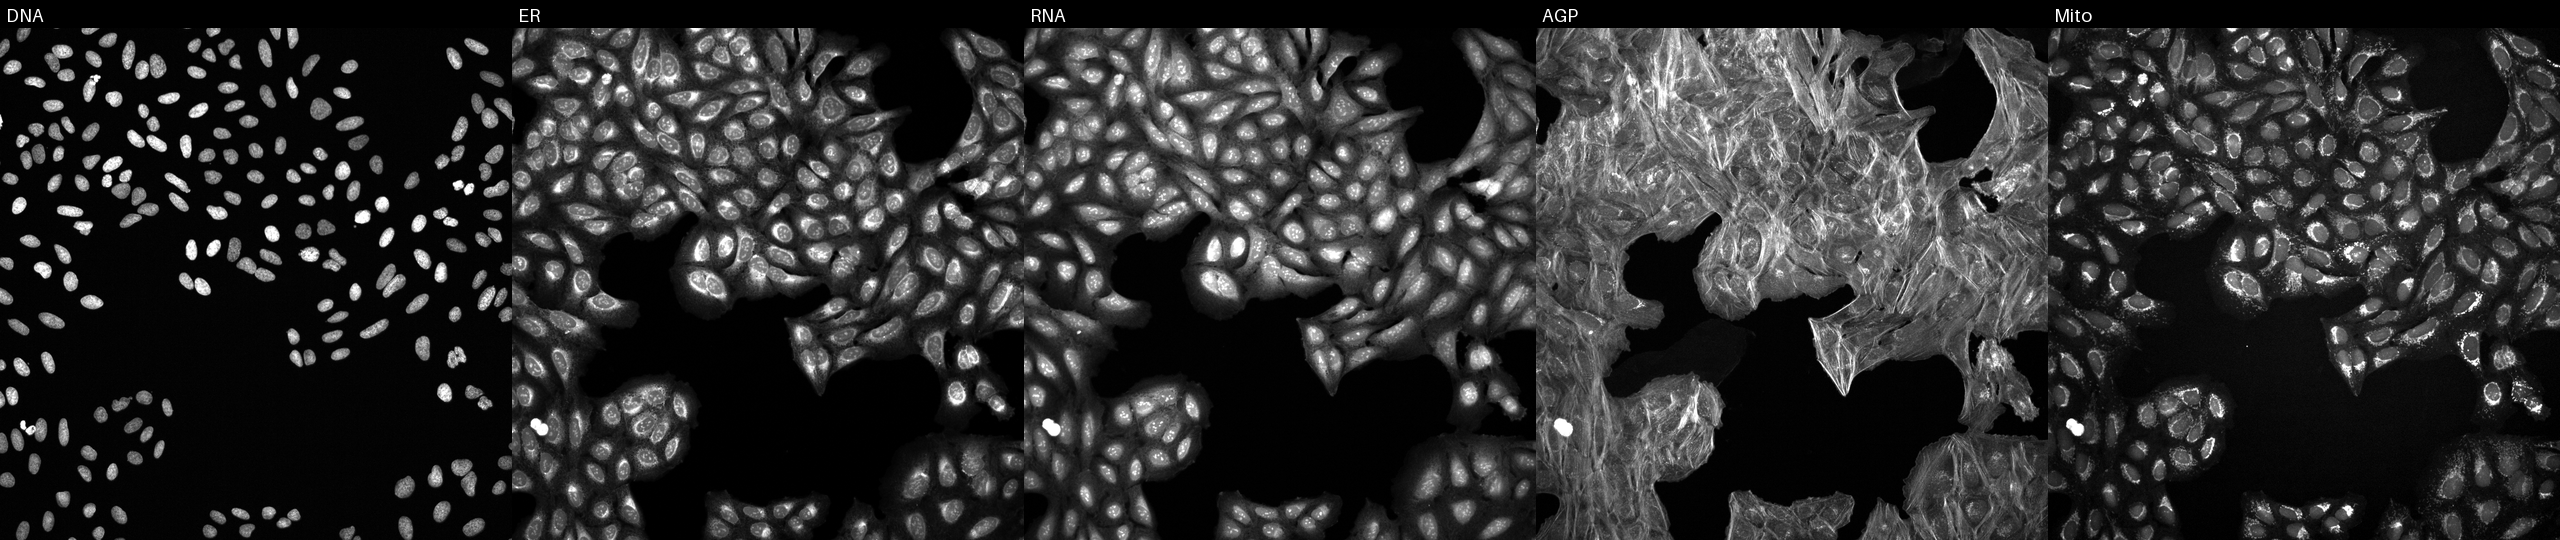
U2OS cells, Cell Painting assay, treated with a small-molecule compound. Channels (left→right): DNA, ER, RNA, AGP, and Mito. Each panel is percentile-stretched 16-bit fluorescence. Source 6, plate 110000293082, well F21.